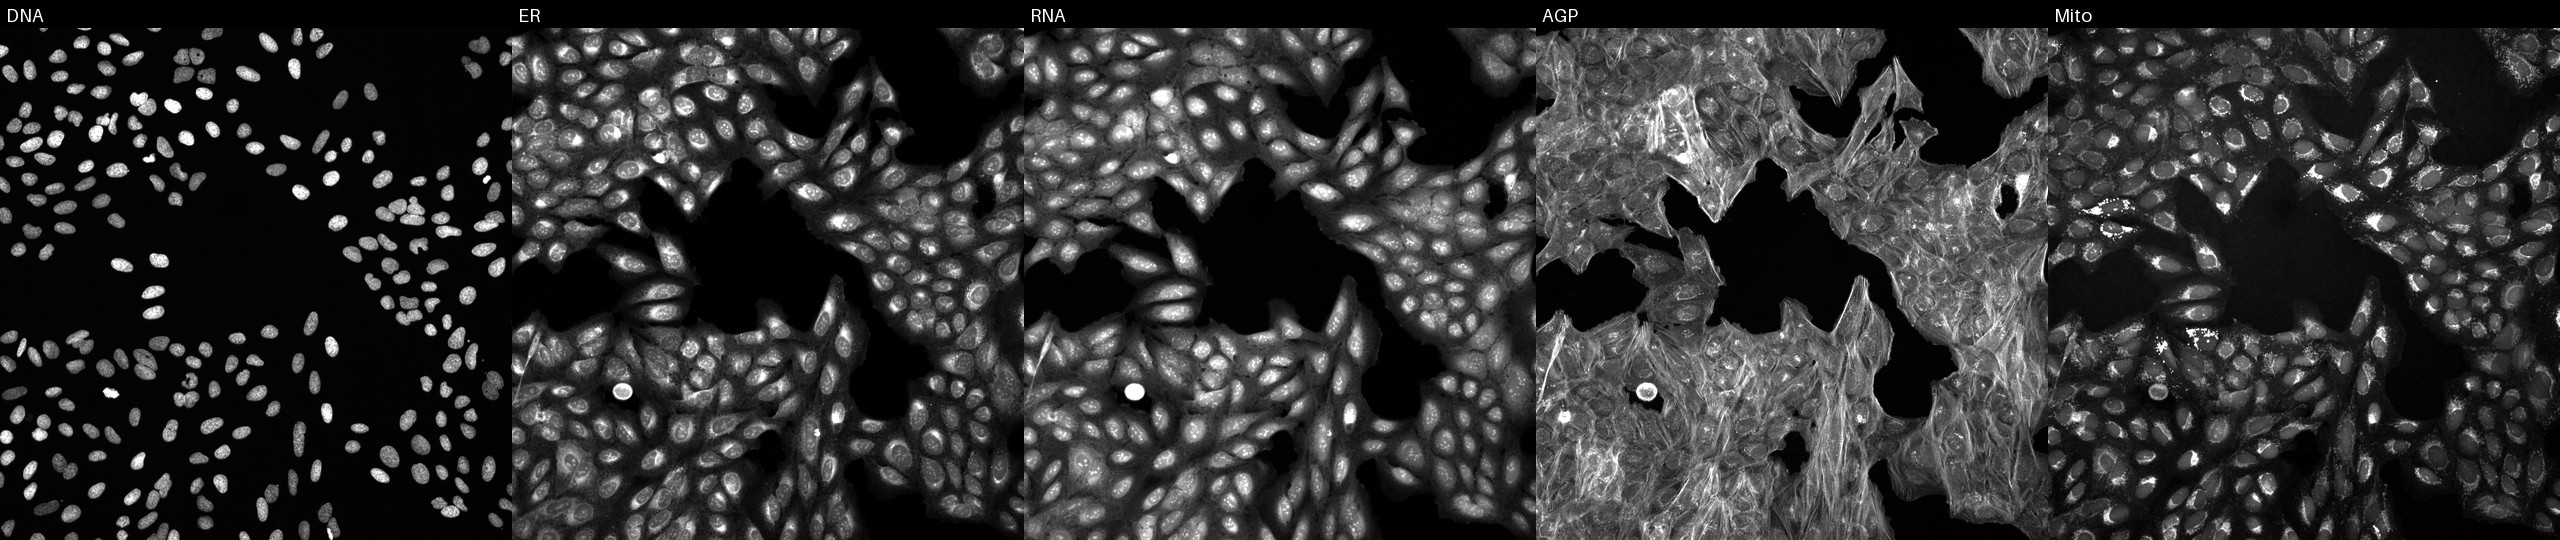
High-content fluorescence microscopy (Cell Painting). Cell line: U2OS. Perturbation: perturbed with a small-molecule compound (InChIKey ADHRTDCPVLEXRX-UHFFFAOYSA-N) (JUMP id JCP2022_000650). Panels show, left to right, DNA, ER, RNA, AGP, and Mito. Source 6, plate 110000293083, well B12.